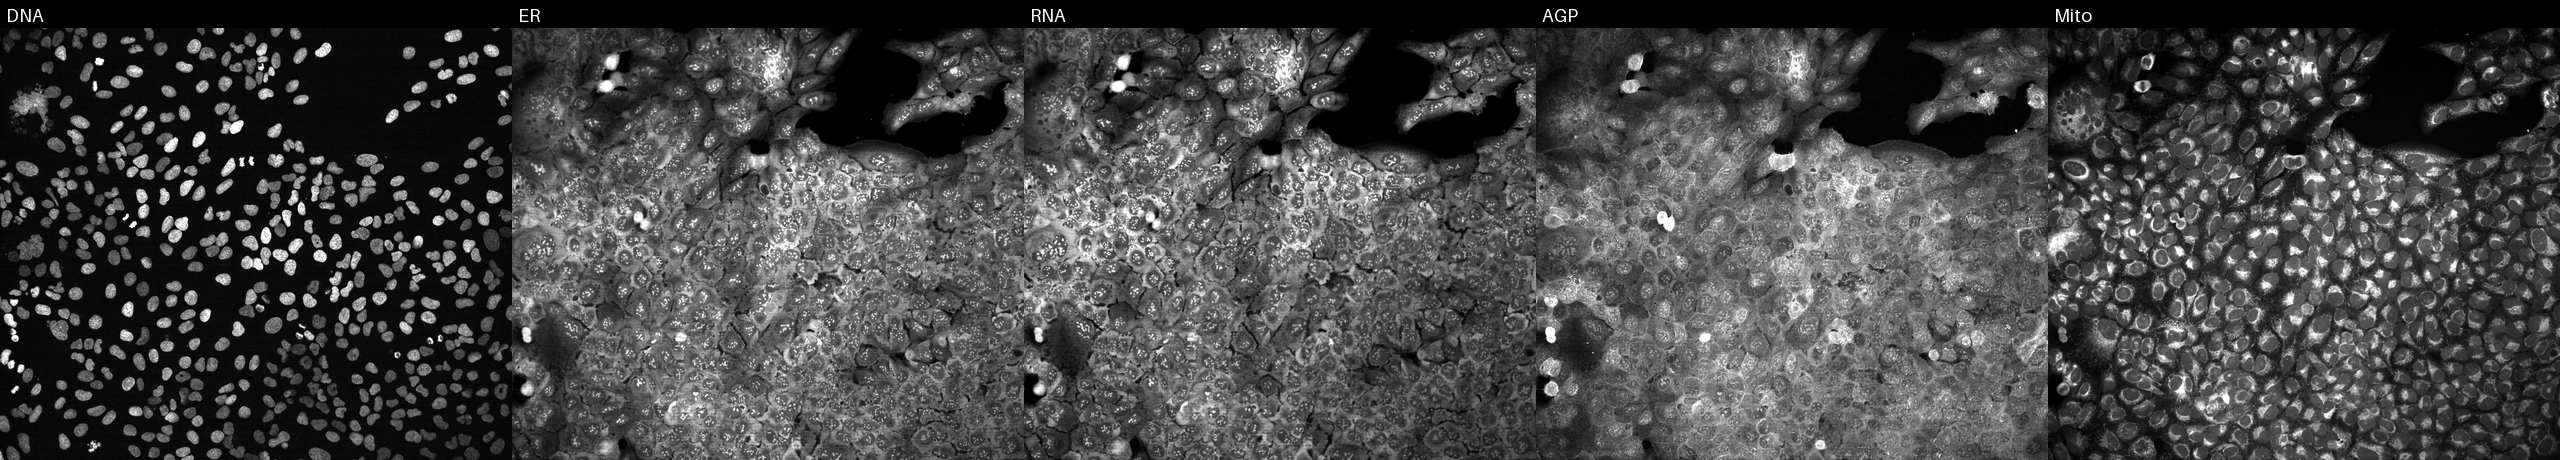
This image strip shows the five Cell Painting channels for a single field of U2OS cells with a non-targeting CRISPR guide (negative control) (JUMP id JCP2022_800002). From left to right: DNA (nuclei); ER (endoplasmic reticulum); RNA (nucleoli and cytoplasmic RNA); AGP (actin cytoskeleton, Golgi, and plasma membrane); Mito (mitochondria).